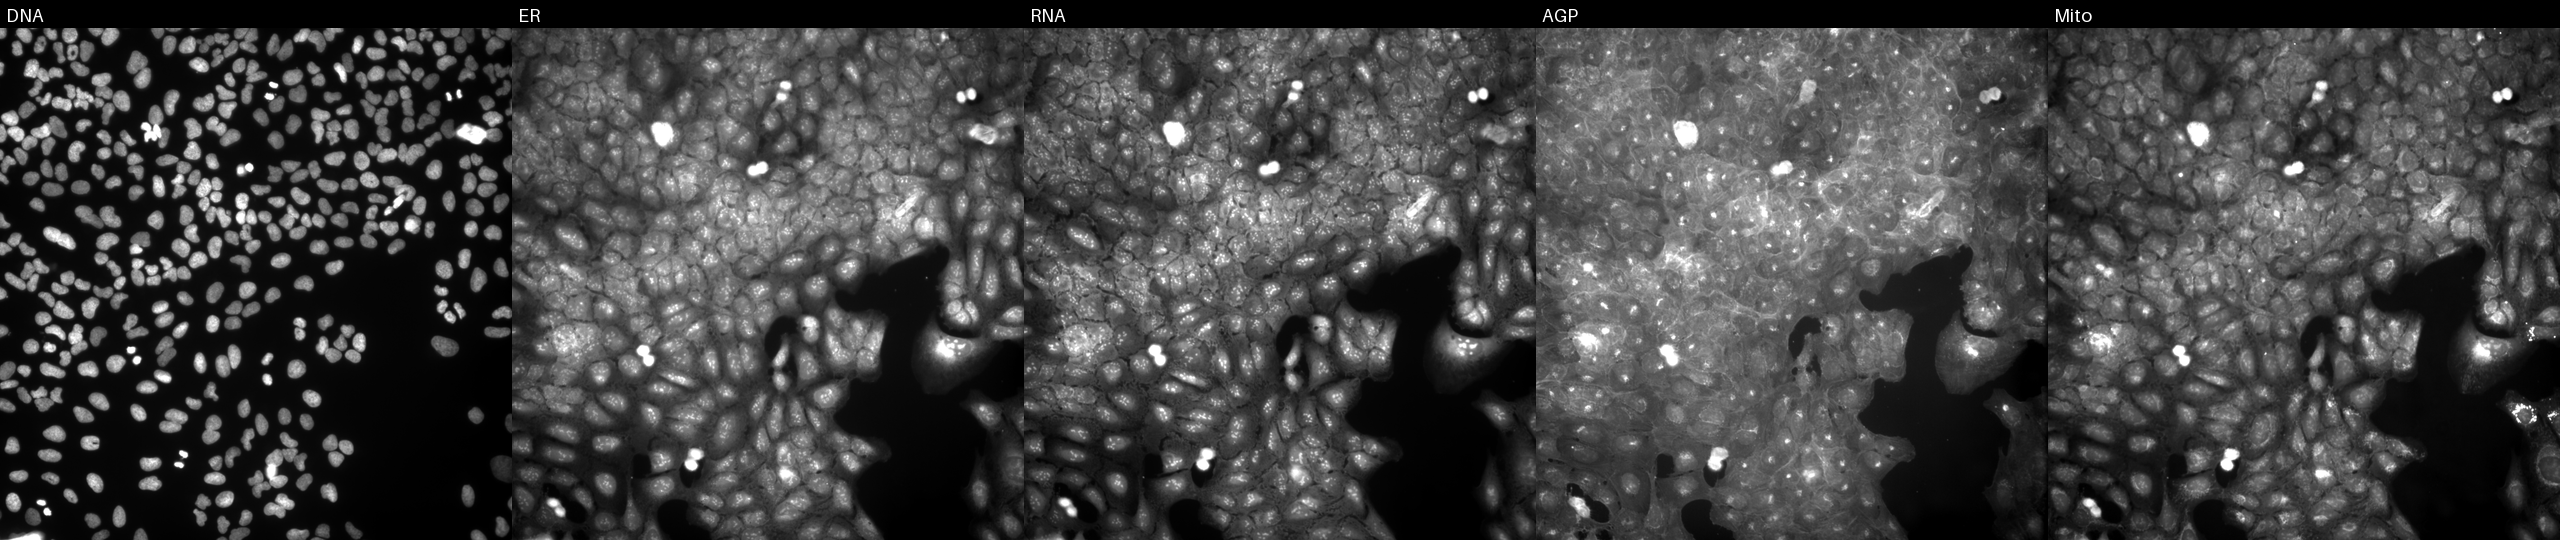
This image strip shows the five Cell Painting channels for a single field of U2OS cells perturbed with a small-molecule compound (InChIKey FMVFYKWYJMHNMM-UHFFFAOYSA-N). Panels show, left to right, Hoechst 33342, concanavalin A, SYTO 14, phalloidin and WGA, MitoTracker. Source 9, plate GR00003382, well O35.